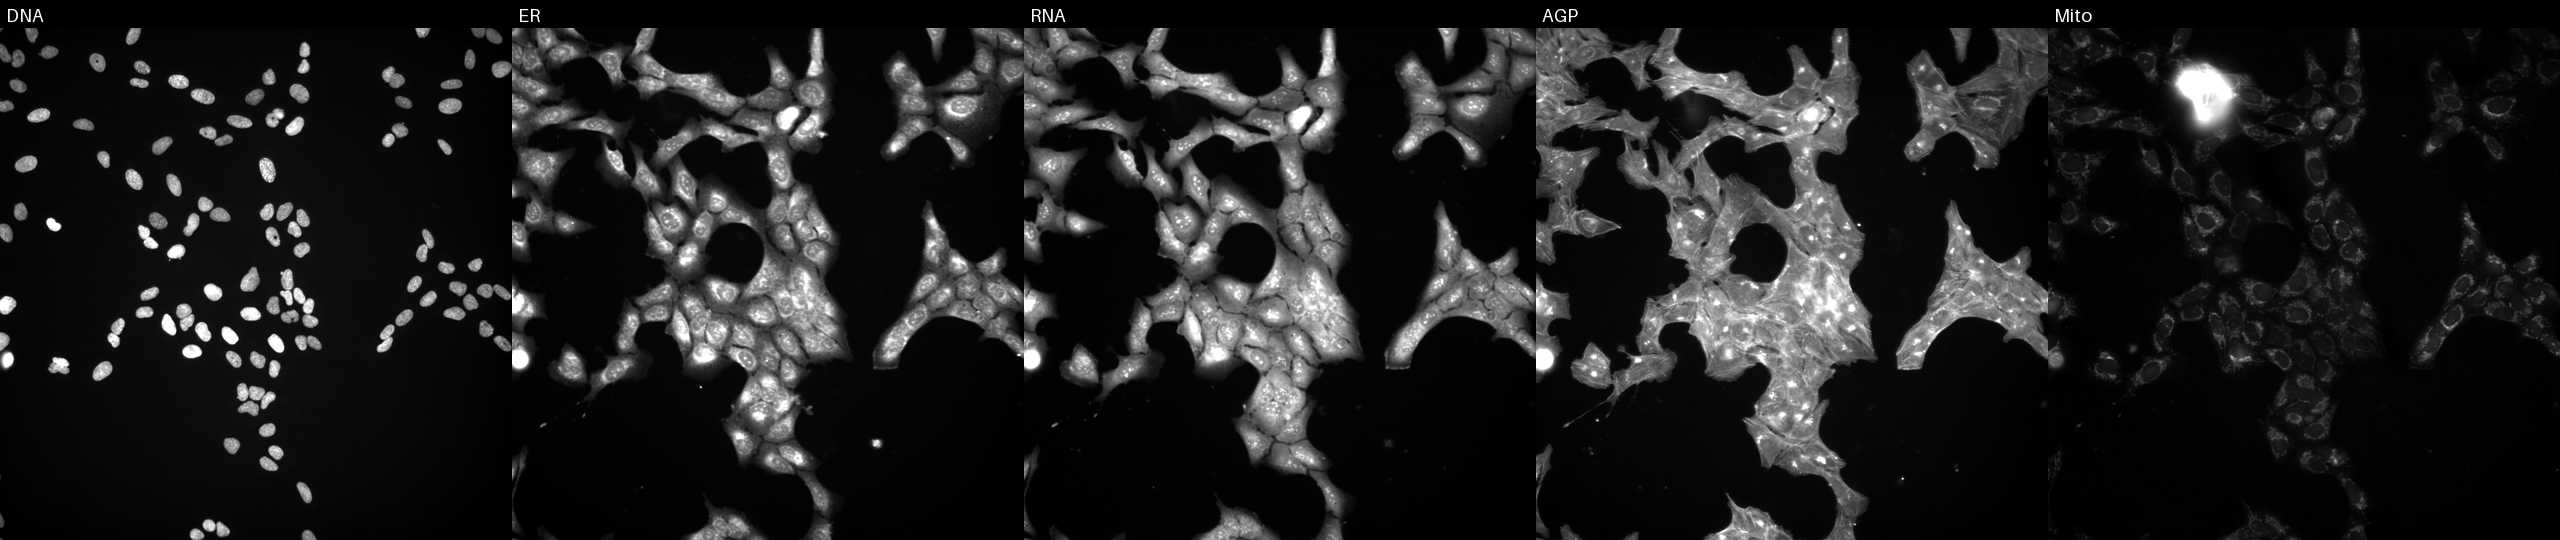
JUMP Cell Painting — TARGET2 plate. U2OS cells treated with a small-molecule compound (InChIKey XFILPEOLDIKJHX-UHFFFAOYSA-N). From left to right: Hoechst 33342, concanavalin A, SYTO 14, phalloidin and WGA, MitoTracker. Source 3, plate JCPQC053, well G20.